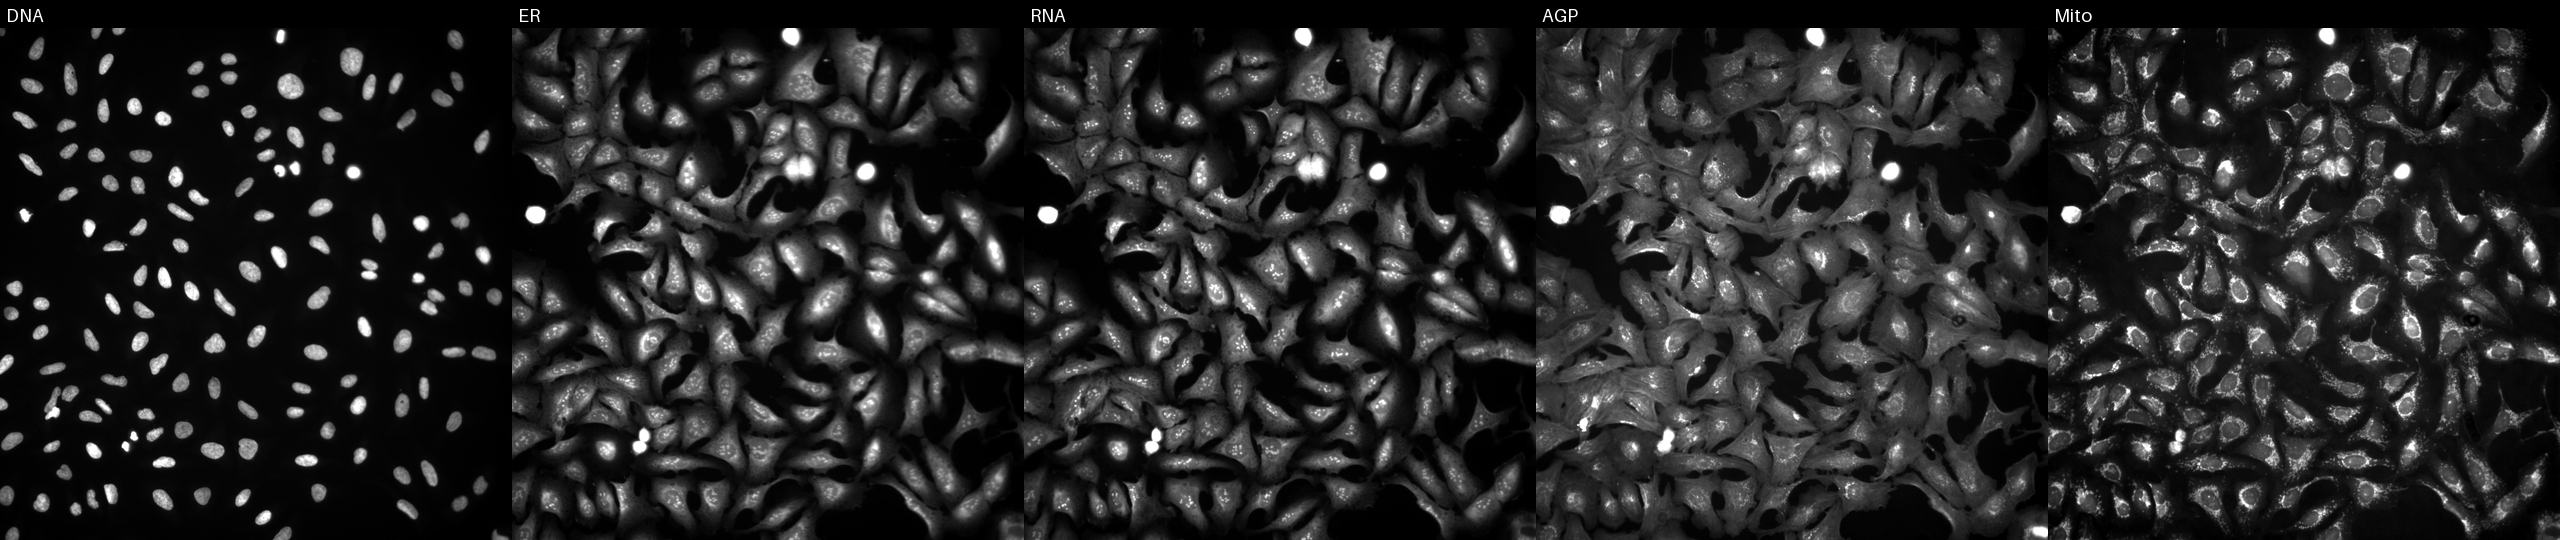
Five-channel Cell Painting image of U2OS cells transduced with an ORF construct for NDUFA2. Panels show, left to right, Hoechst 33342, concanavalin A, SYTO 14, phalloidin and WGA, MitoTracker.